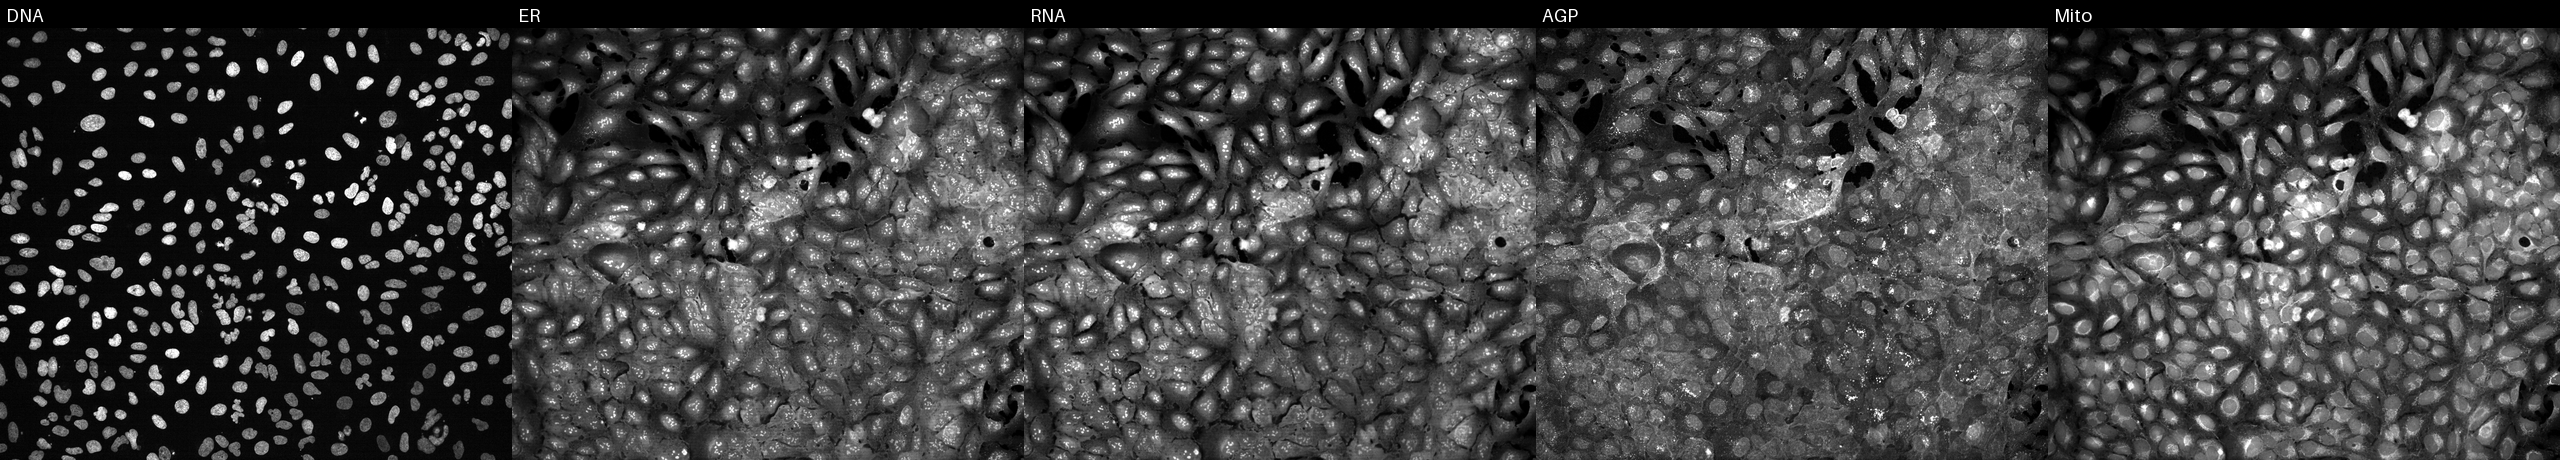
High-content fluorescence microscopy (Cell Painting). Cell line: U2OS. Perturbation: following CRISPR knockout of AGO2. Panels show, left to right, DNA, ER, RNA, AGP, and Mito.